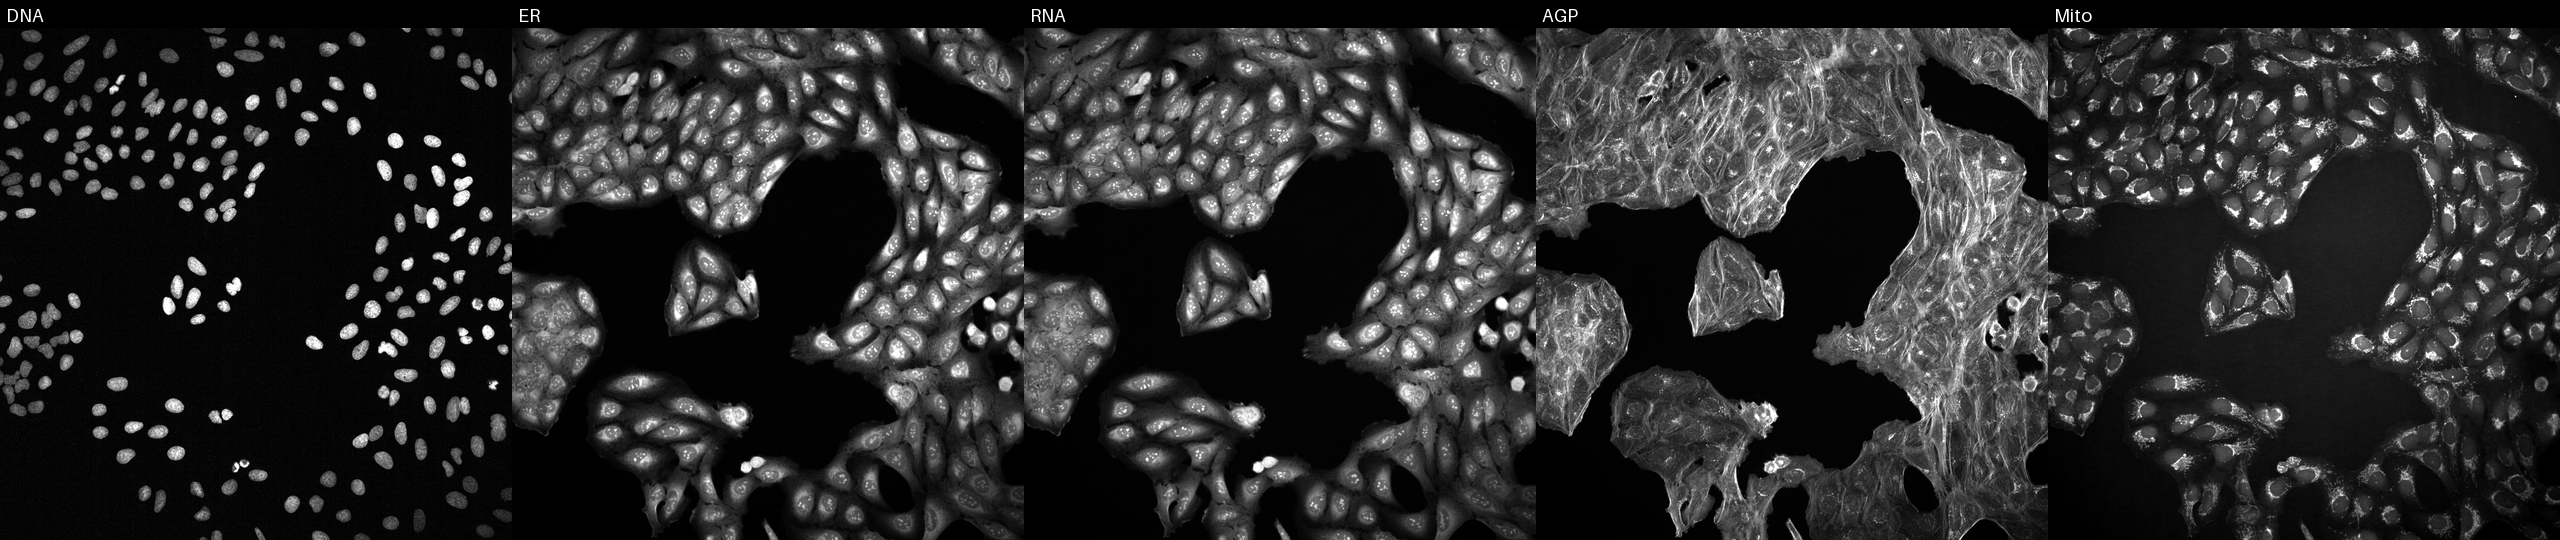
U2OS cells, Cell Painting assay, treated with a small-molecule compound (InChIKey NMUSYJAQQFHJEW-UHFFFAOYSA-N). Panels show, left to right, DNA, ER, RNA, AGP, and Mito. Each panel is percentile-stretched 16-bit fluorescence.